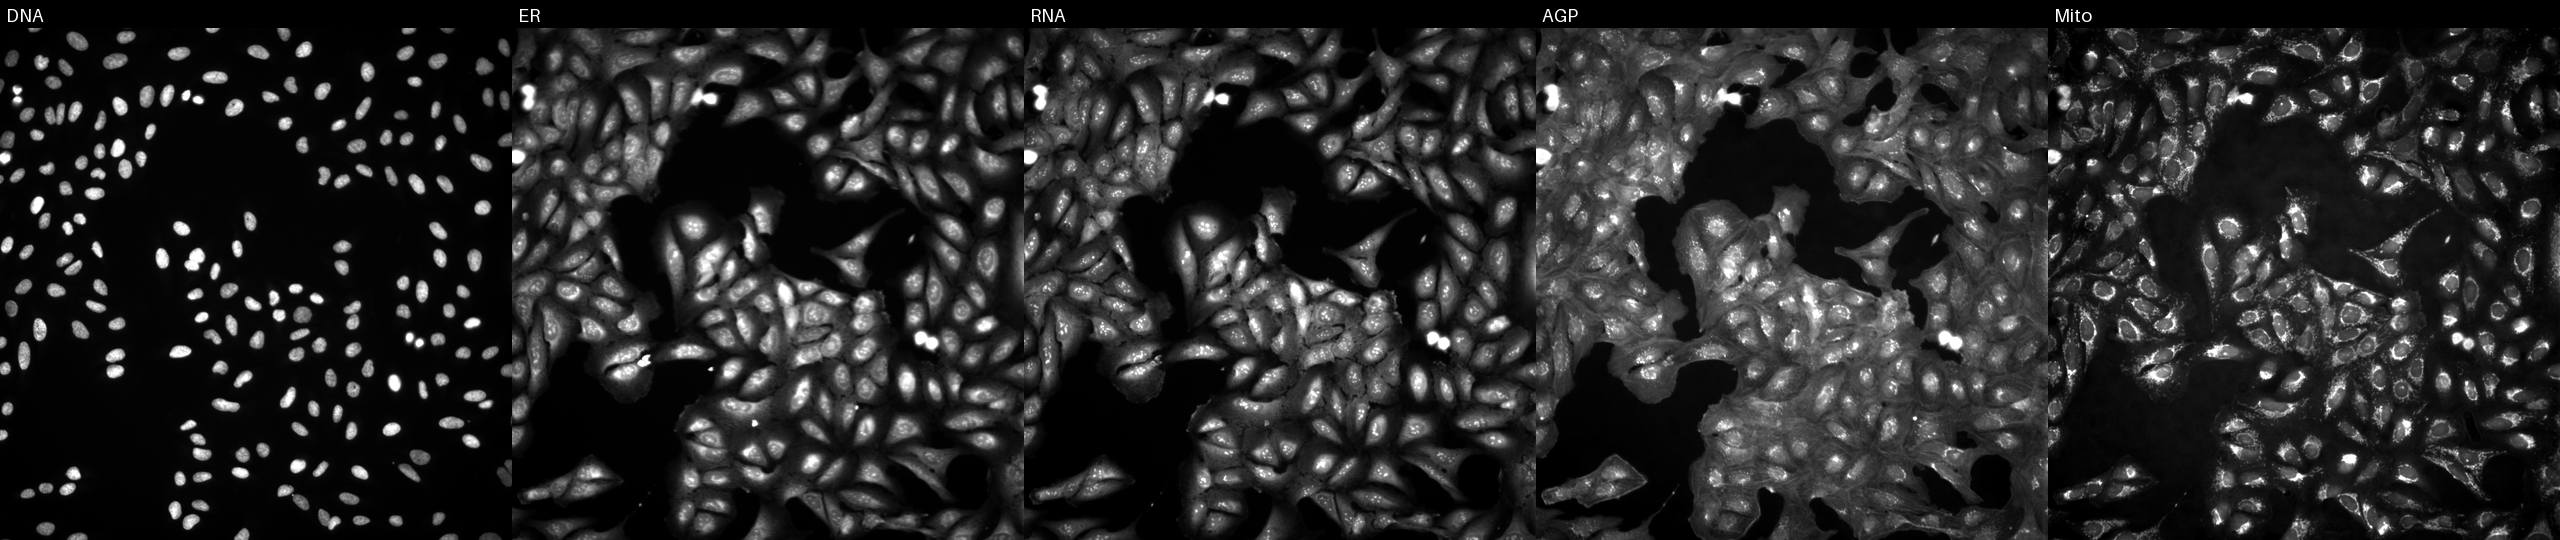
JUMP Cell Painting — ORF plate. U2OS cells untreated (empty-well control). From left to right: DNA (nuclei); ER (endoplasmic reticulum); RNA (nucleoli and cytoplasmic RNA); AGP (actin cytoskeleton, Golgi, and plasma membrane); Mito (mitochondria).